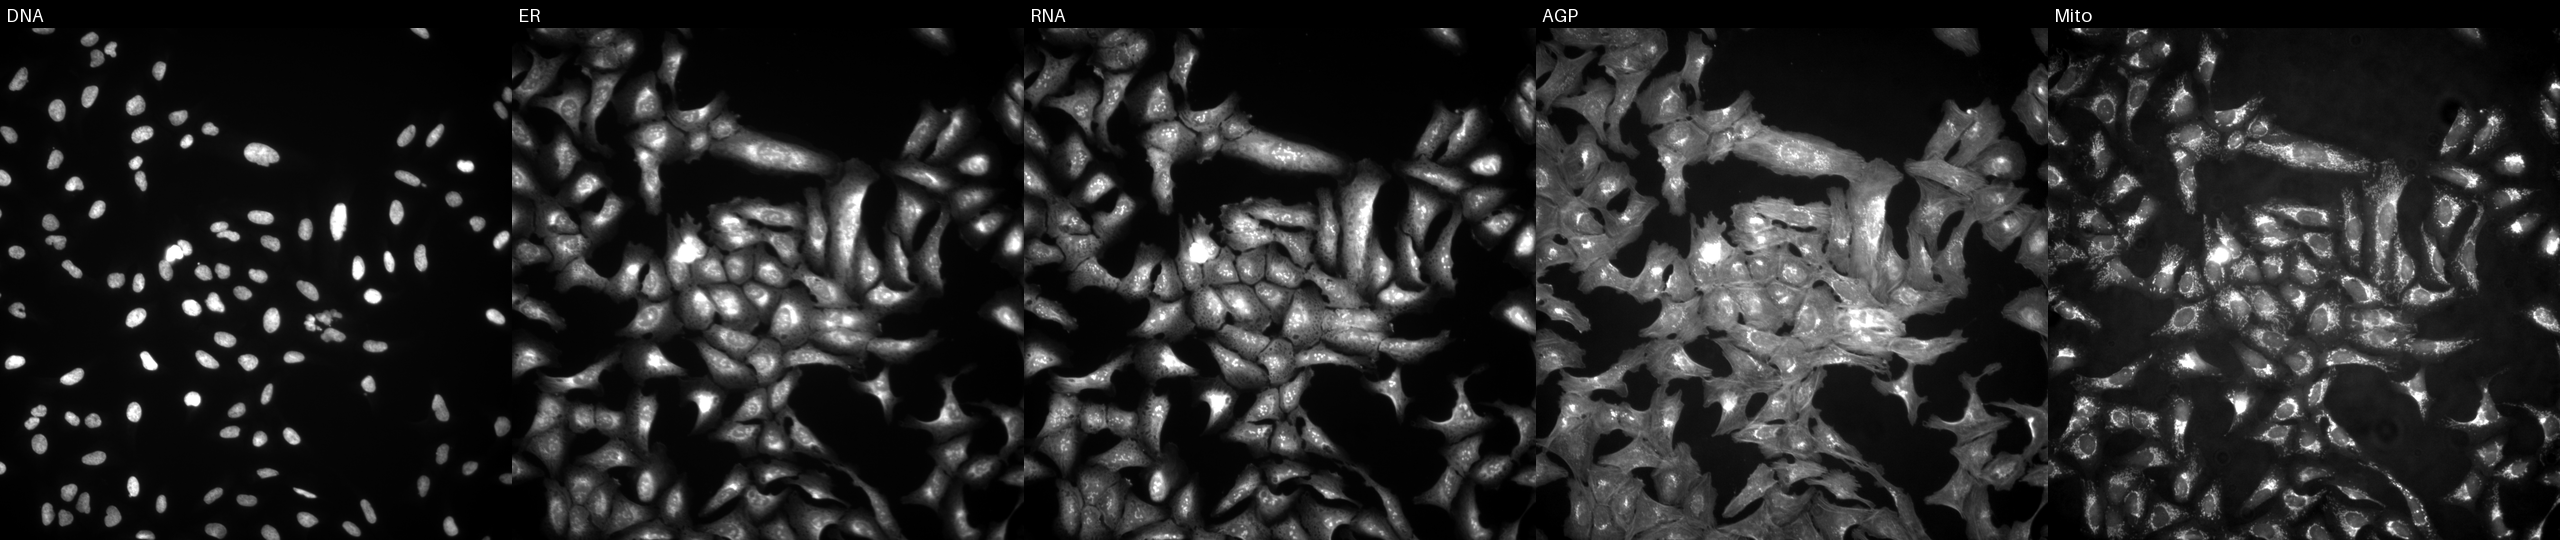
U2OS cells, Cell Painting assay, overexpressing KCTD11 via ORF transduction (JUMP id JCP2022_904676). Panels show, left to right, DNA, ER, RNA, AGP, and Mito. Each panel is percentile-stretched 16-bit fluorescence.